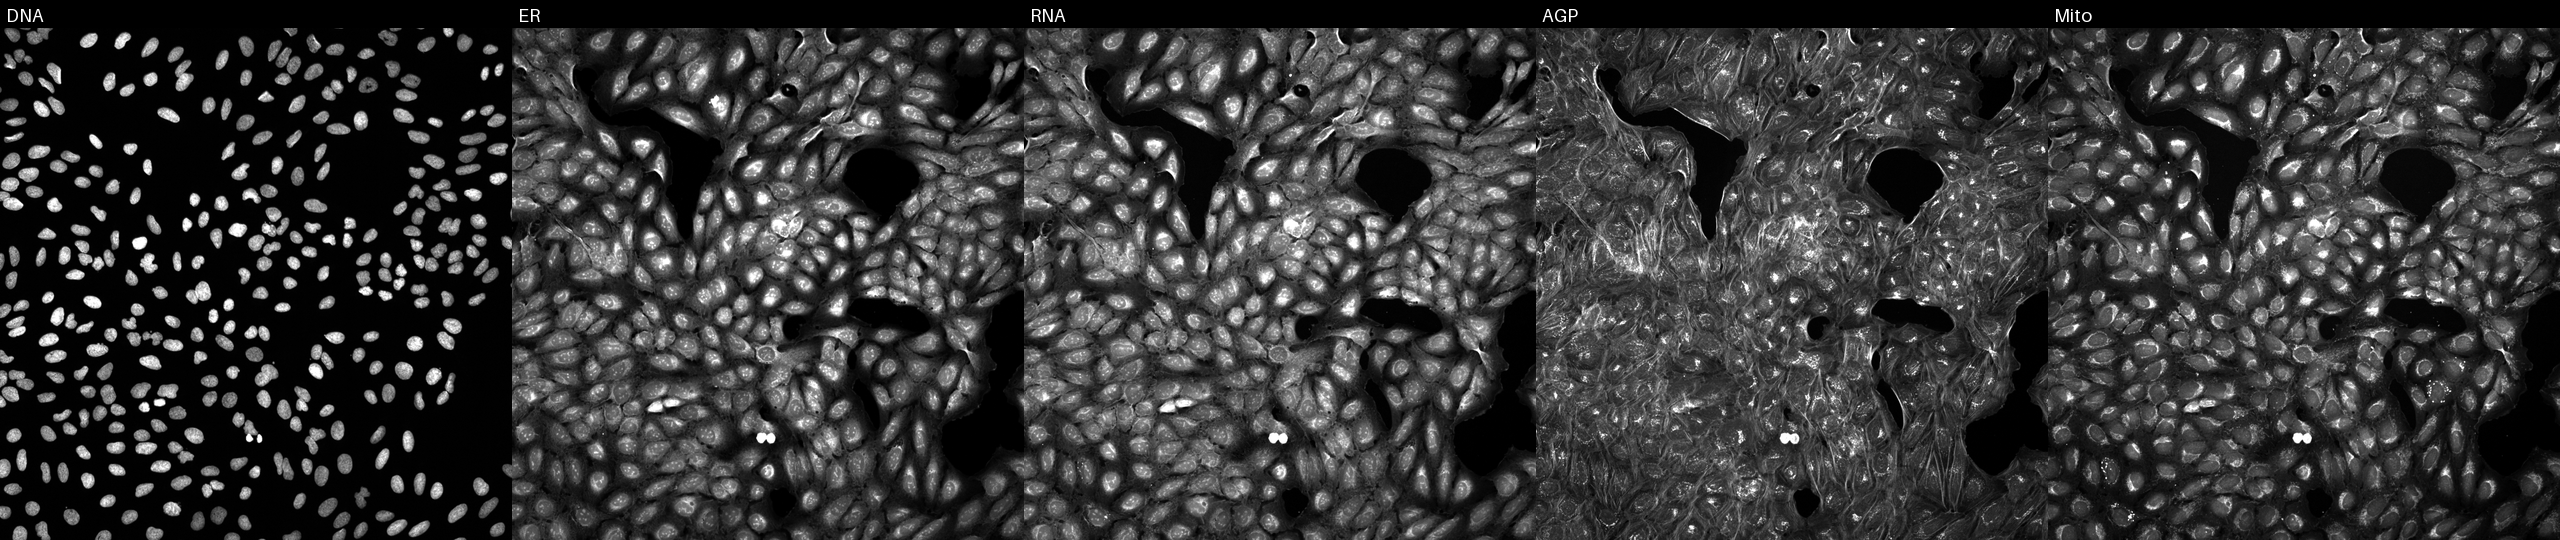
U2OS cells, Cell Painting assay, exposed to a small-molecule compound (JUMP id JCP2022_014976). Channels (left→right): Hoechst 33342, concanavalin A, SYTO 14, phalloidin and WGA, MitoTracker. Each panel is percentile-stretched 16-bit fluorescence.